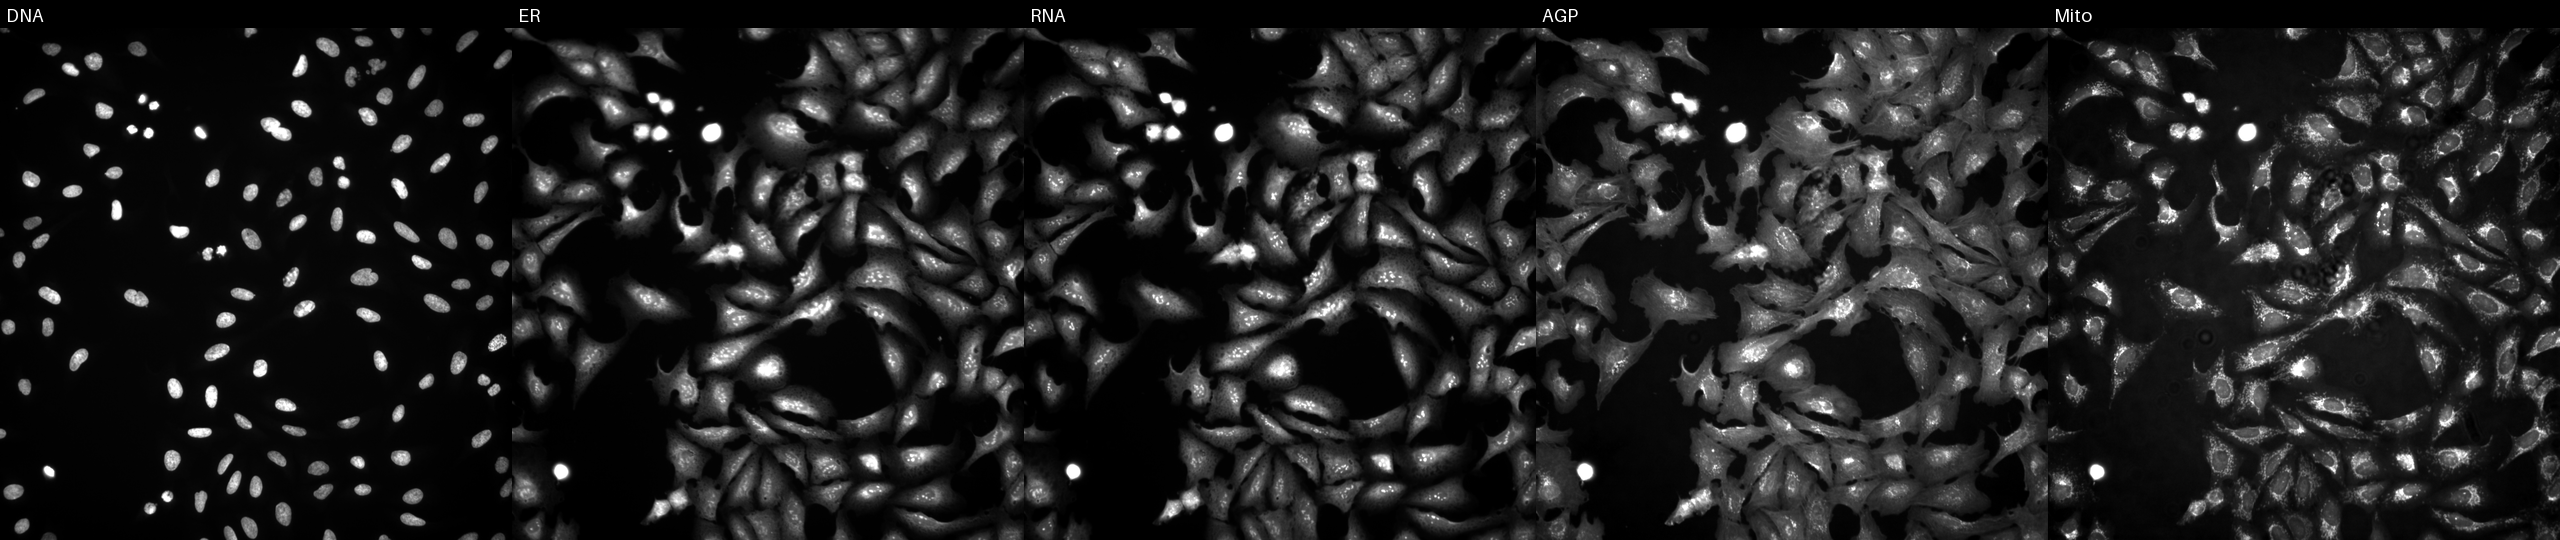
Five-channel Cell Painting image of U2OS cells transduced with an ORF construct for HARS2 (JUMP id JCP2022_902597). Panels show, left to right, DNA (nuclei); ER (endoplasmic reticulum); RNA (nucleoli and cytoplasmic RNA); AGP (actin cytoskeleton, Golgi, and plasma membrane); Mito (mitochondria).